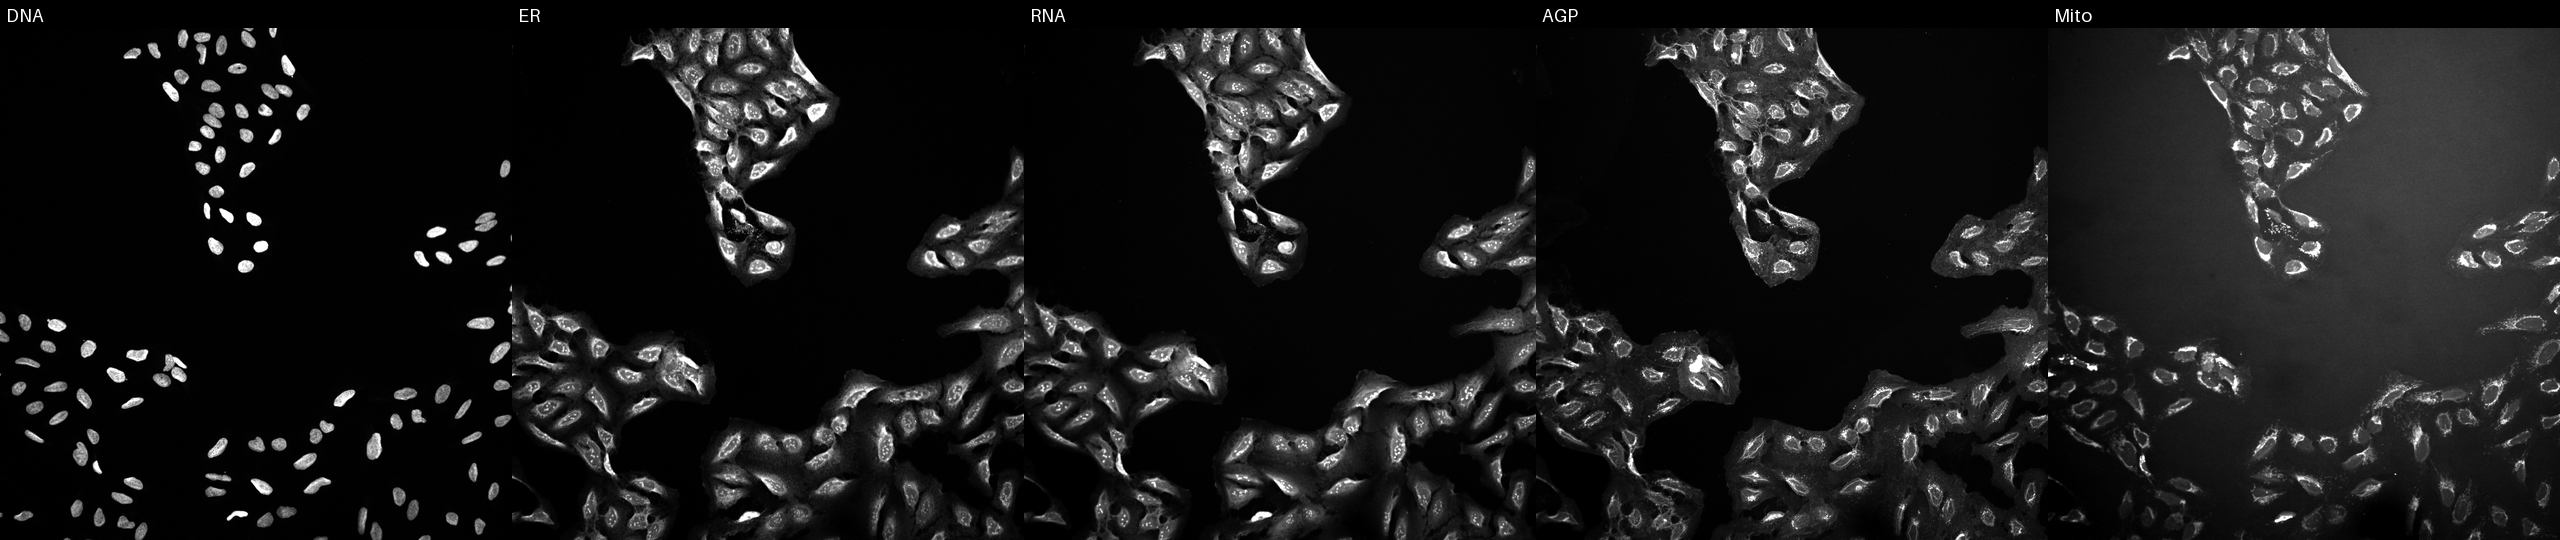
Five-channel Cell Painting image of U2OS cells treated with a small-molecule compound (InChIKey CMSMOCZEIVJLDB-UHFFFAOYSA-N) (JUMP id JCP2022_012146). Channels (left→right): DNA (nuclei); ER (endoplasmic reticulum); RNA (nucleoli and cytoplasmic RNA); AGP (actin cytoskeleton, Golgi, and plasma membrane); Mito (mitochondria).